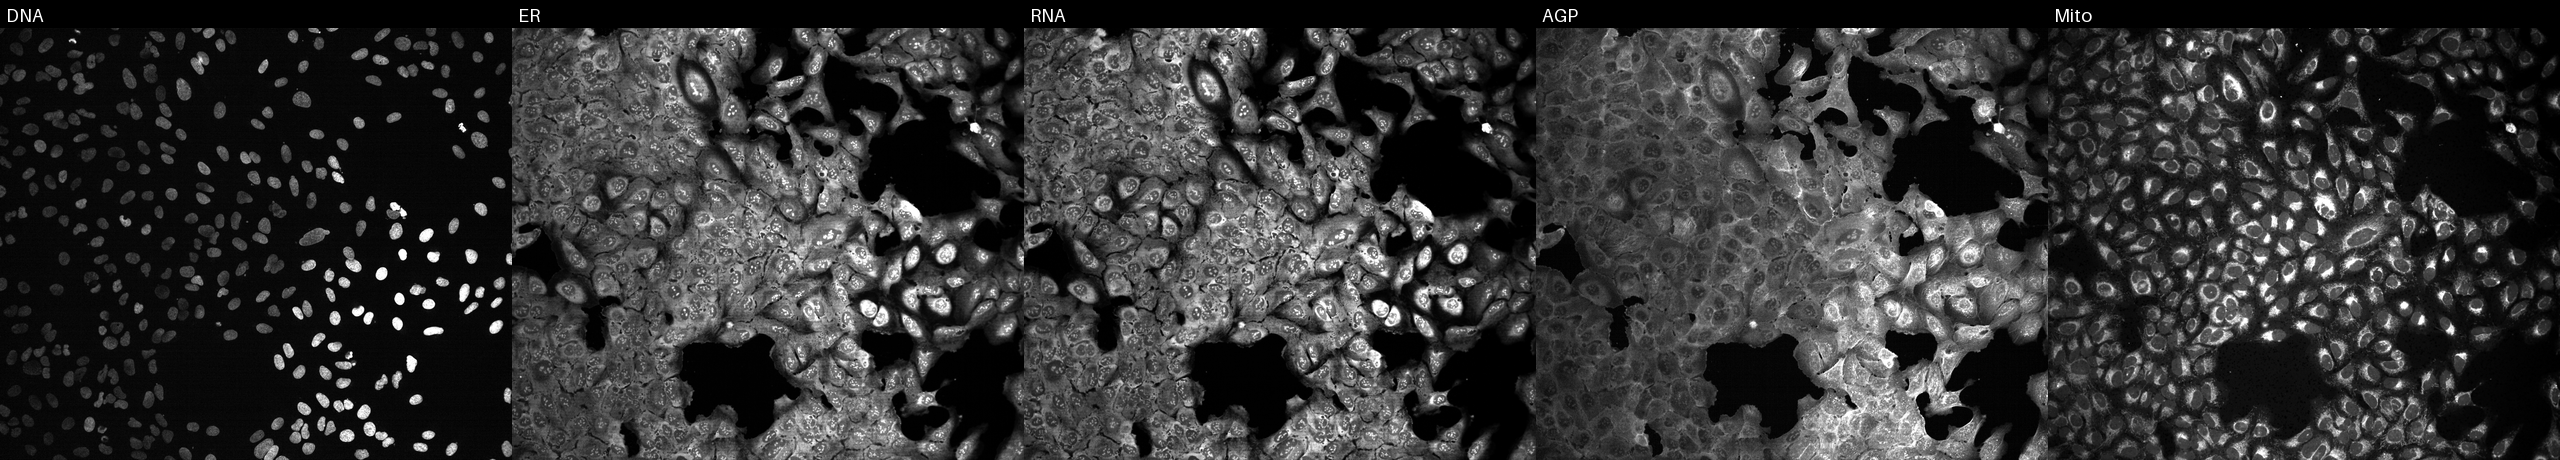
U2OS cells, Cell Painting assay, CRISPR-edited to disrupt AREG. The five panels, left to right, show DNA (nuclei); ER (endoplasmic reticulum); RNA (nucleoli and cytoplasmic RNA); AGP (actin cytoskeleton, Golgi, and plasma membrane); Mito (mitochondria). Each panel is percentile-stretched 16-bit fluorescence.